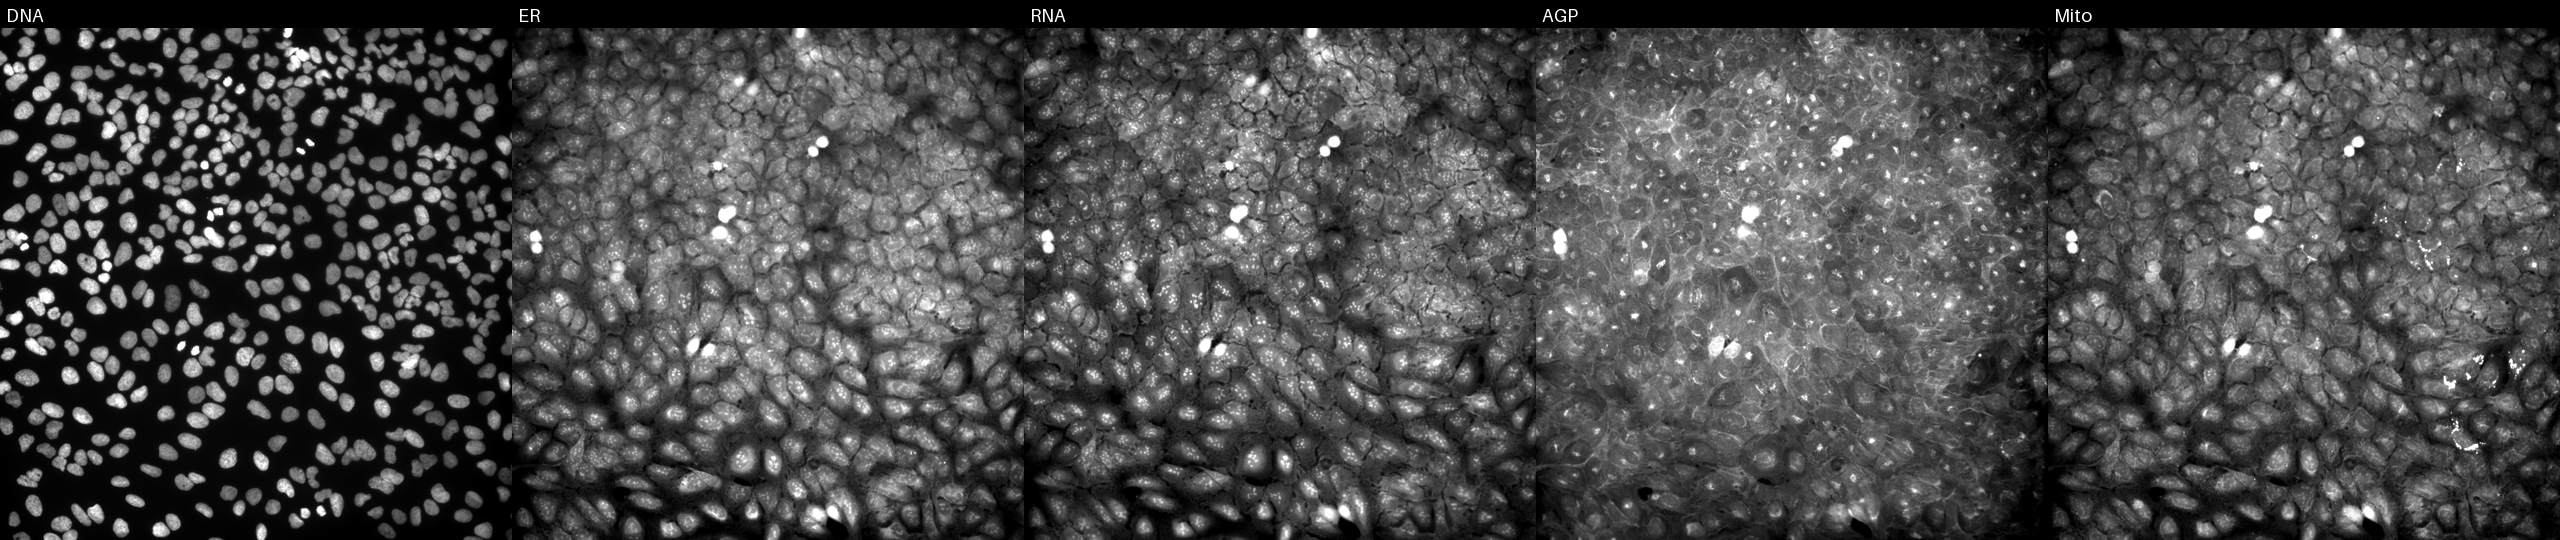
JUMP Cell Painting — COMPOUND plate. U2OS cells treated with a small-molecule compound (InChIKey OZJJKZZJTLAUCT-UHFFFAOYSA-N). Channels (left→right): DNA, ER, RNA, AGP, and Mito. Source 9, plate GR00003382, well P32.